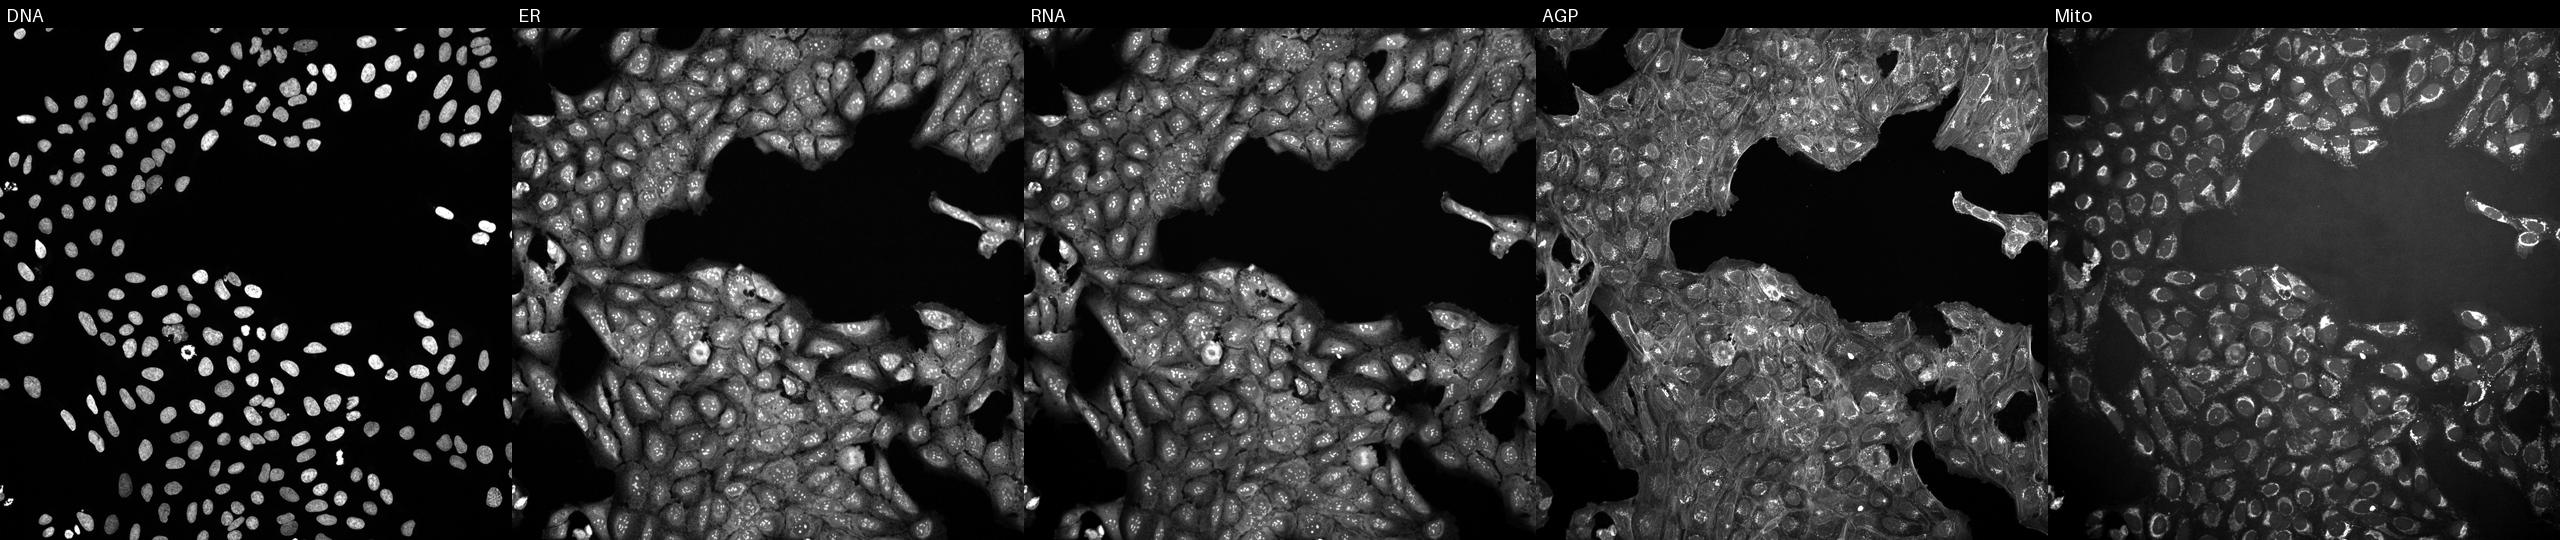
This image strip shows the five Cell Painting channels for a single field of U2OS cells exposed to a small-molecule compound (InChIKey YMNIMCYKONUNFR-UHFFFAOYSA-N) [SMILES: Cc1cc(C(=O)N2CC(c3cc(F)cc(F)c3)C3C2C2CCN3CC2)no1] (JUMP id JCP2022_109415). Panels show, left to right, Hoechst 33342, concanavalin A, SYTO 14, phalloidin and WGA, MitoTracker.